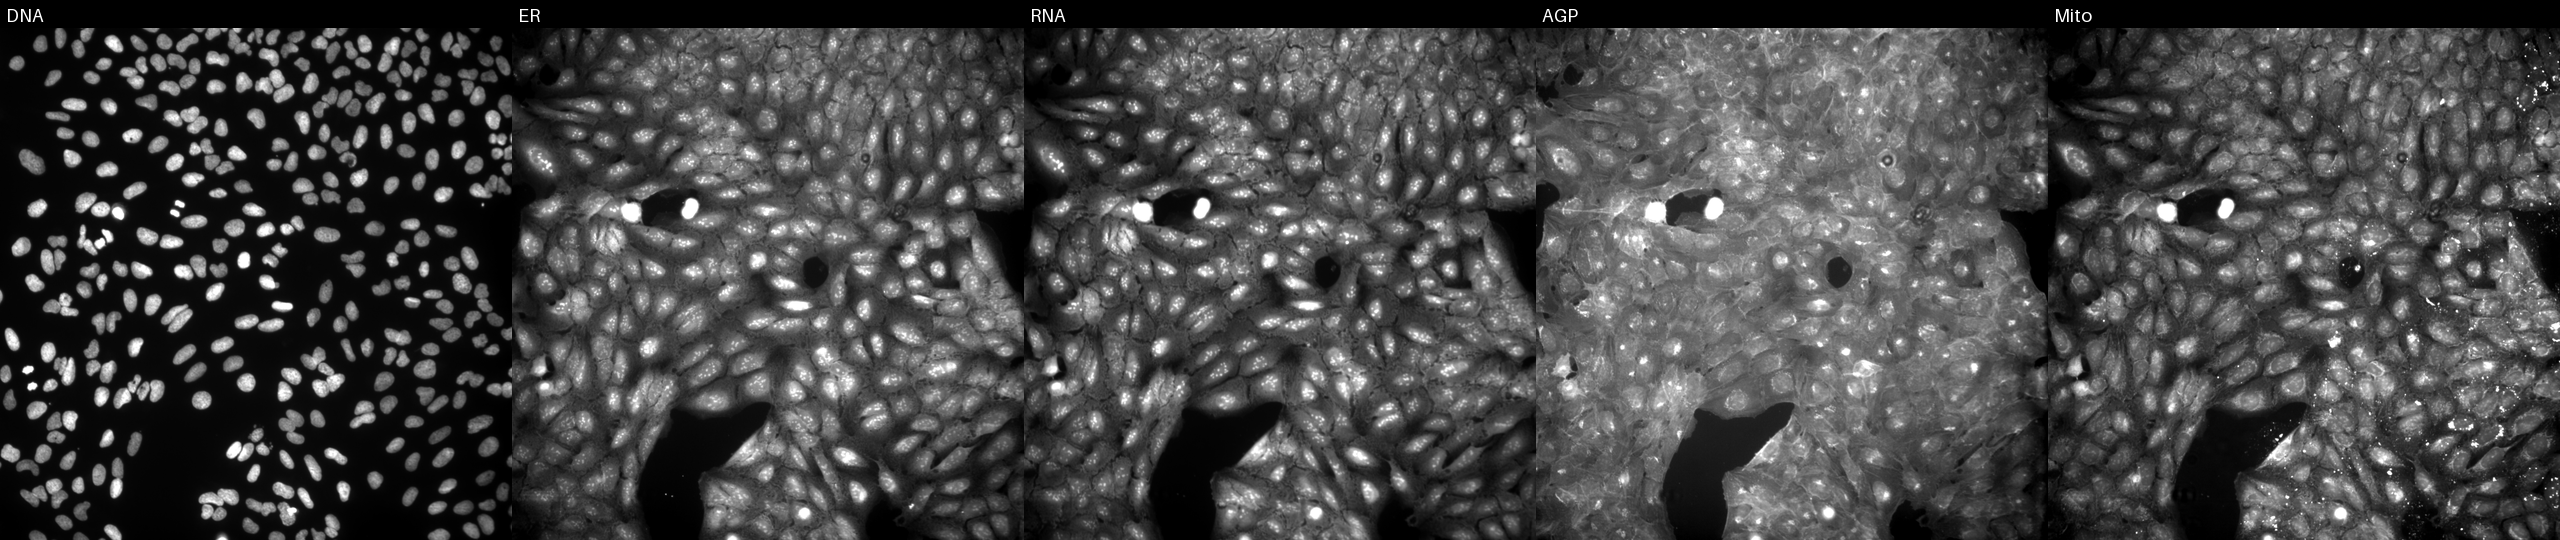
This image strip shows the five Cell Painting channels for a single field of U2OS cells exposed to a small-molecule compound (InChIKey JKKKSDYCZFVNPE-UHFFFAOYSA-N) [SMILES: O=C(CSCc1ccc([N+](=O)[O-])cc1)NN=C1CCCCCC1]. Channels (left→right): DNA, ER, RNA, AGP, and Mito.